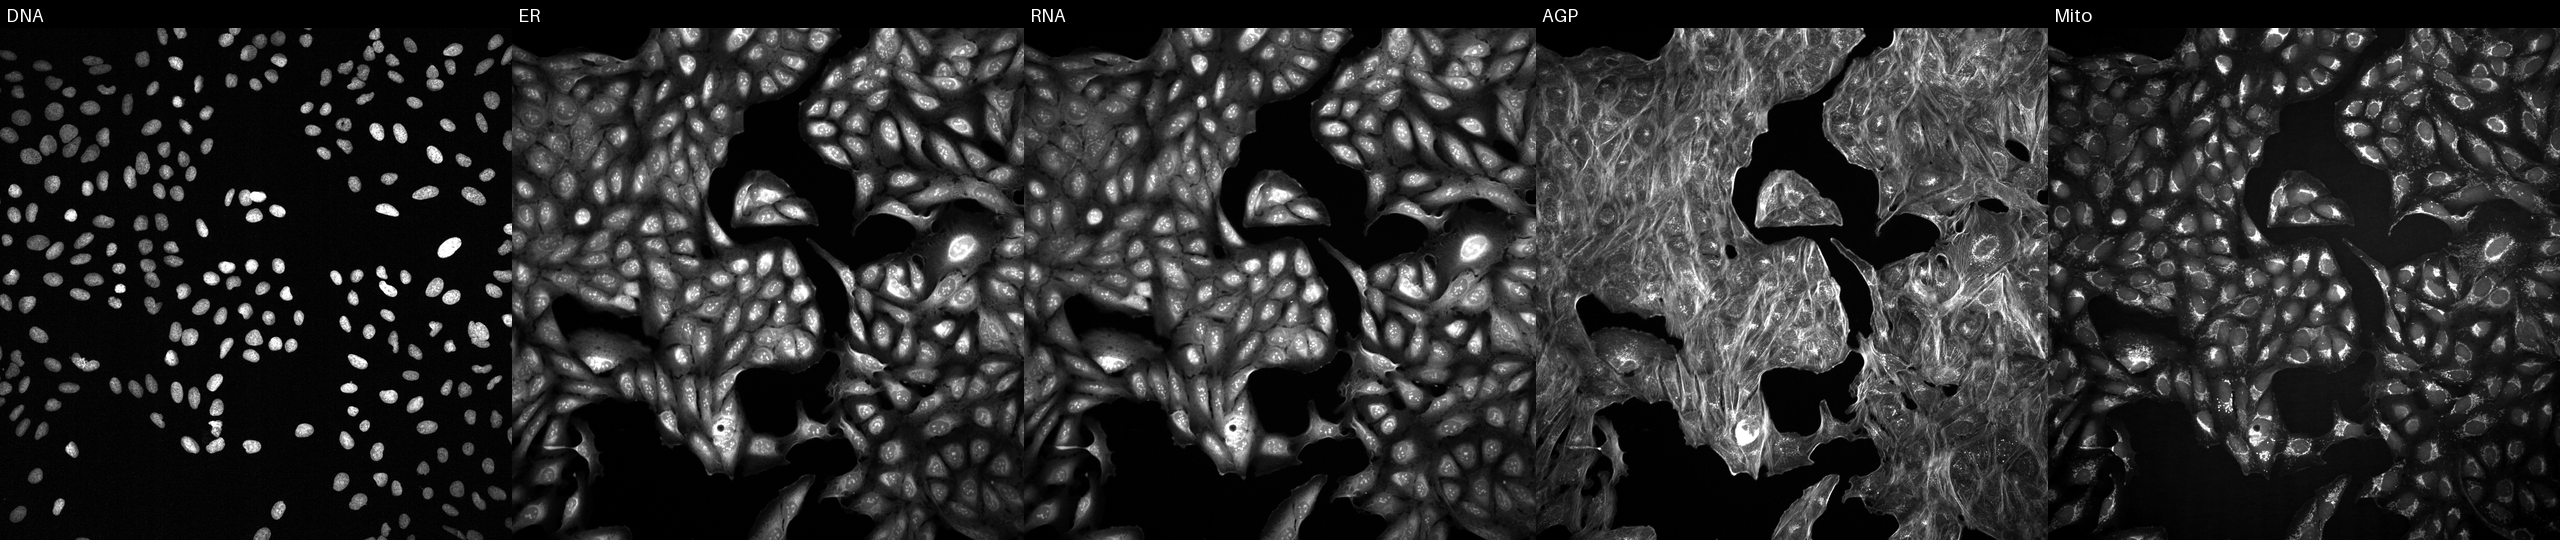
High-content fluorescence microscopy (Cell Painting). Cell line: U2OS. Perturbation: with an unidentified perturbation (not annotated in JUMP metadata). From left to right: DNA (nuclei); ER (endoplasmic reticulum); RNA (nucleoli and cytoplasmic RNA); AGP (actin cytoskeleton, Golgi, and plasma membrane); Mito (mitochondria).